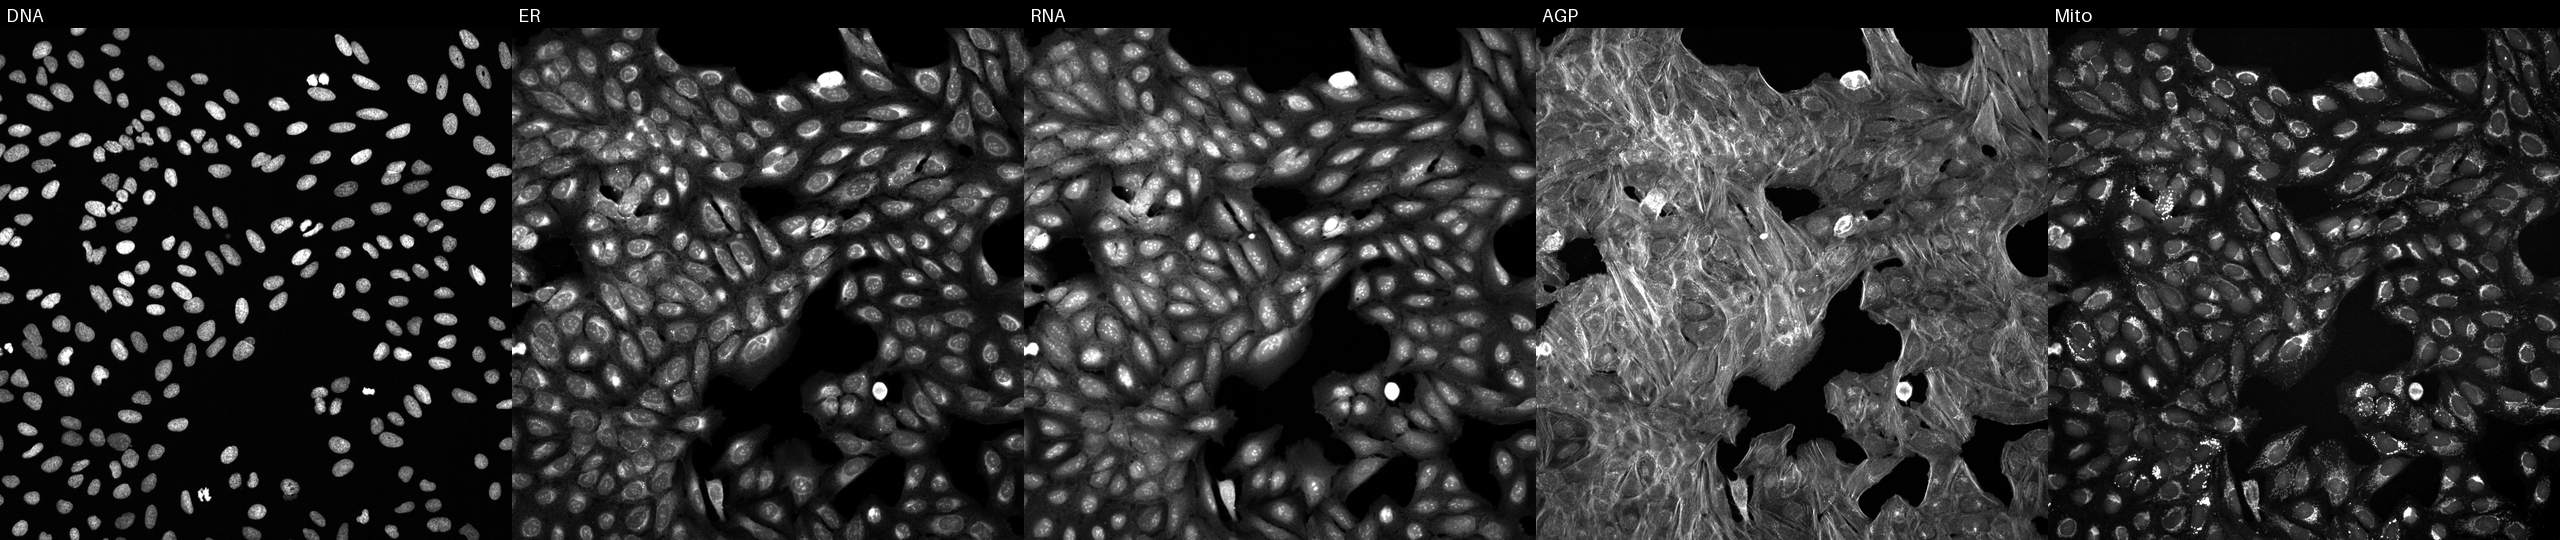
JUMP Cell Painting — COMPOUND plate. U2OS cells exposed to a small-molecule compound (JUMP id JCP2022_087546). Panels show, left to right, Hoechst 33342, concanavalin A, SYTO 14, phalloidin and WGA, MitoTracker.